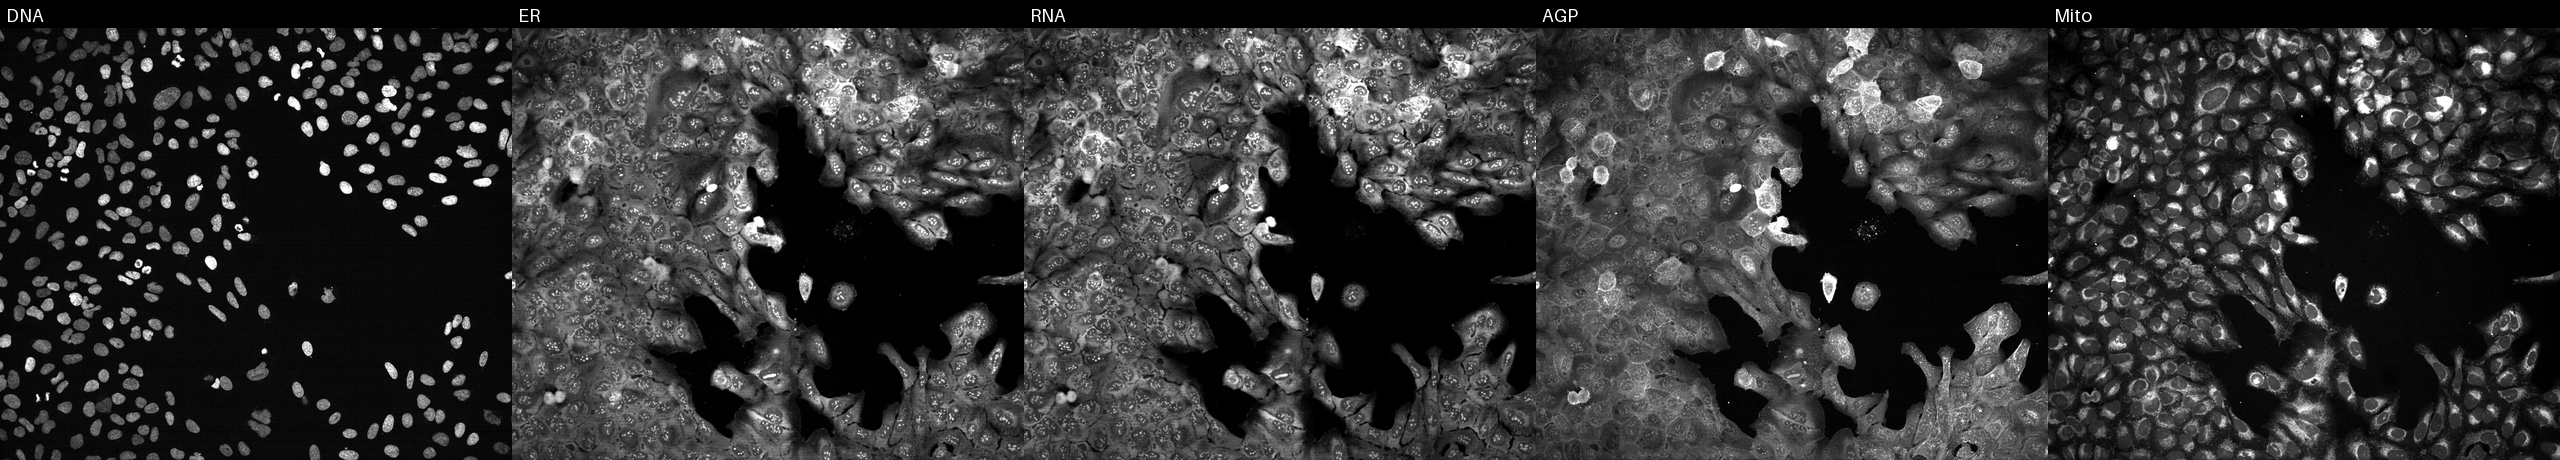
JUMP Cell Painting — CRISPR plate. U2OS cells with MAPRE3 knocked out by CRISPR (JUMP id JCP2022_804021). Panels show, left to right, DNA (nuclei); ER (endoplasmic reticulum); RNA (nucleoli and cytoplasmic RNA); AGP (actin cytoskeleton, Golgi, and plasma membrane); Mito (mitochondria). Source 13, plate CP-CC9-R4-04, well M08.